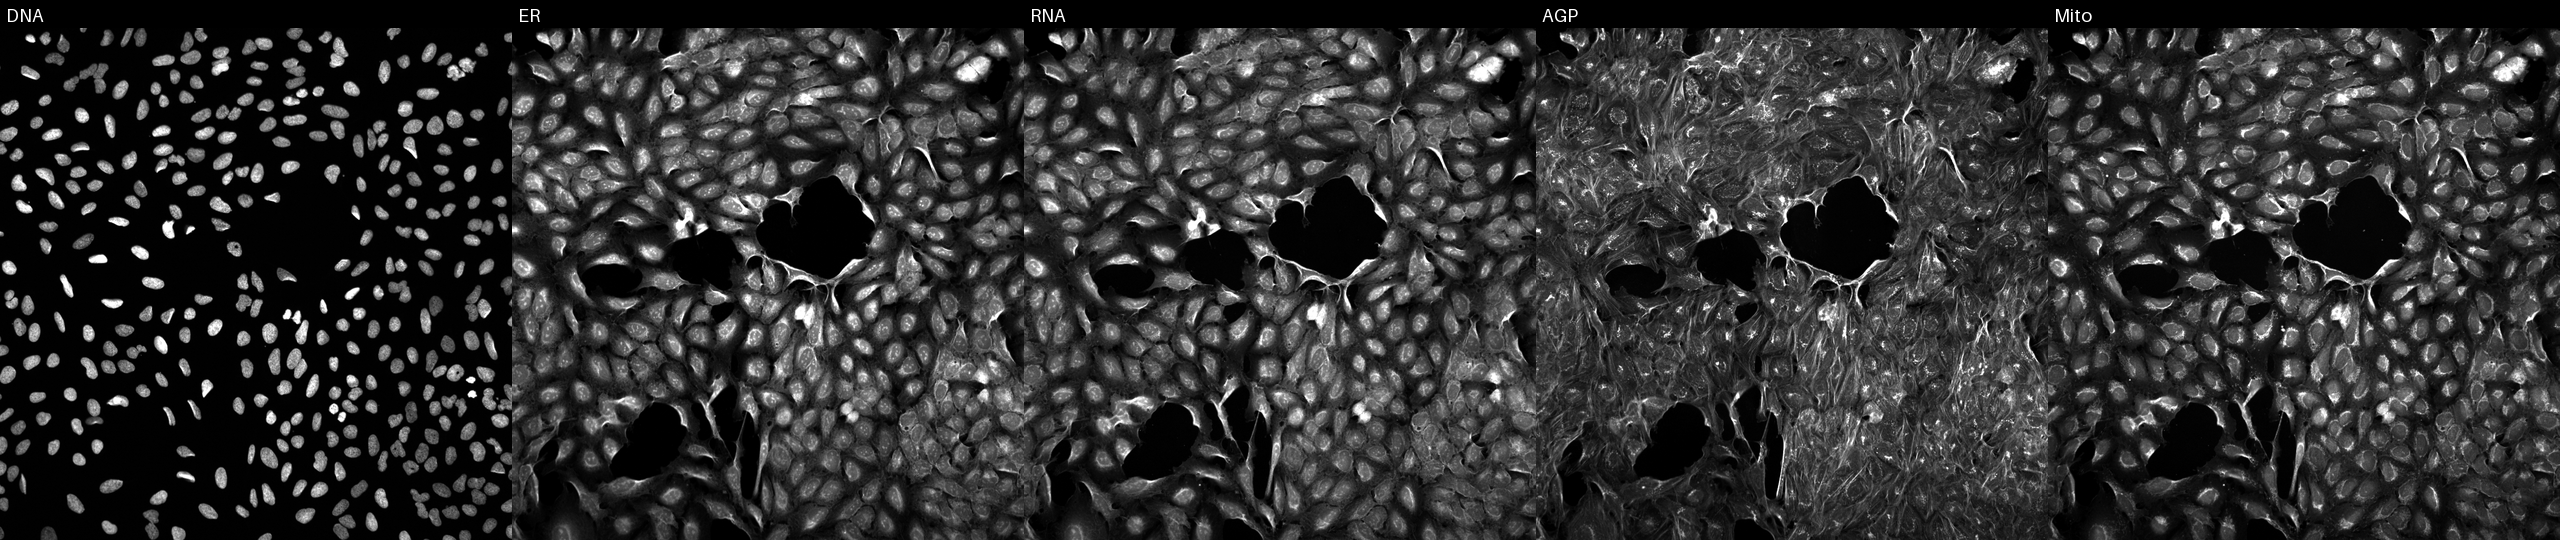
JUMP Cell Painting — COMPOUND plate. U2OS cells perturbed with a small-molecule compound (InChIKey NWLOLJNSEZJLKN-UHFFFAOYSA-N) (JUMP id JCP2022_061793). From left to right: DNA (nuclei); ER (endoplasmic reticulum); RNA (nucleoli and cytoplasmic RNA); AGP (actin cytoskeleton, Golgi, and plasma membrane); Mito (mitochondria). Source 5, plate APTJUM106, well O05.